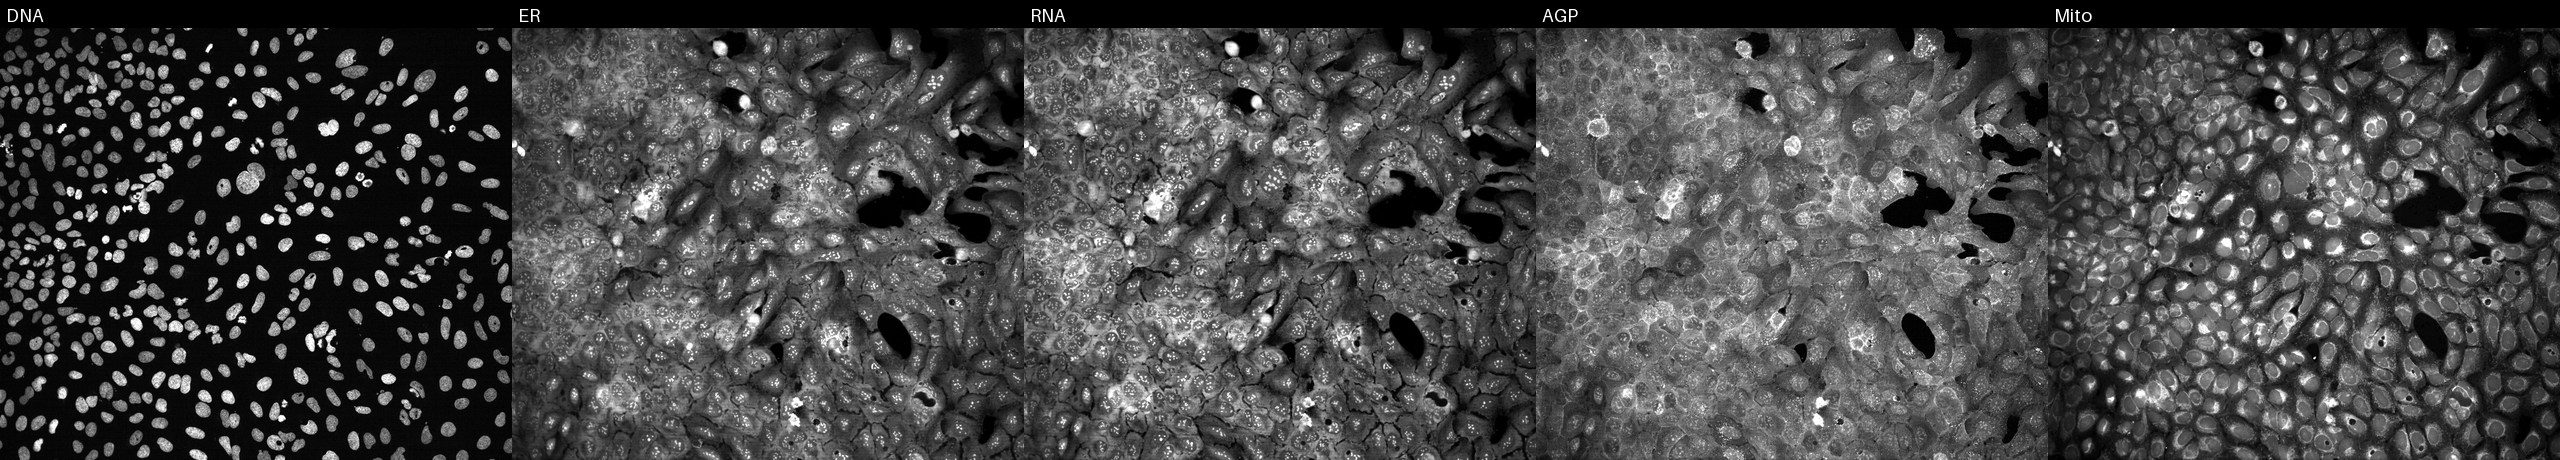
The five panels, left to right, show DNA, ER, RNA, AGP, and Mito. U2OS osteosarcoma cells following CRISPR knockout of PADI3. Cell Painting assay, JUMP-CP dataset.